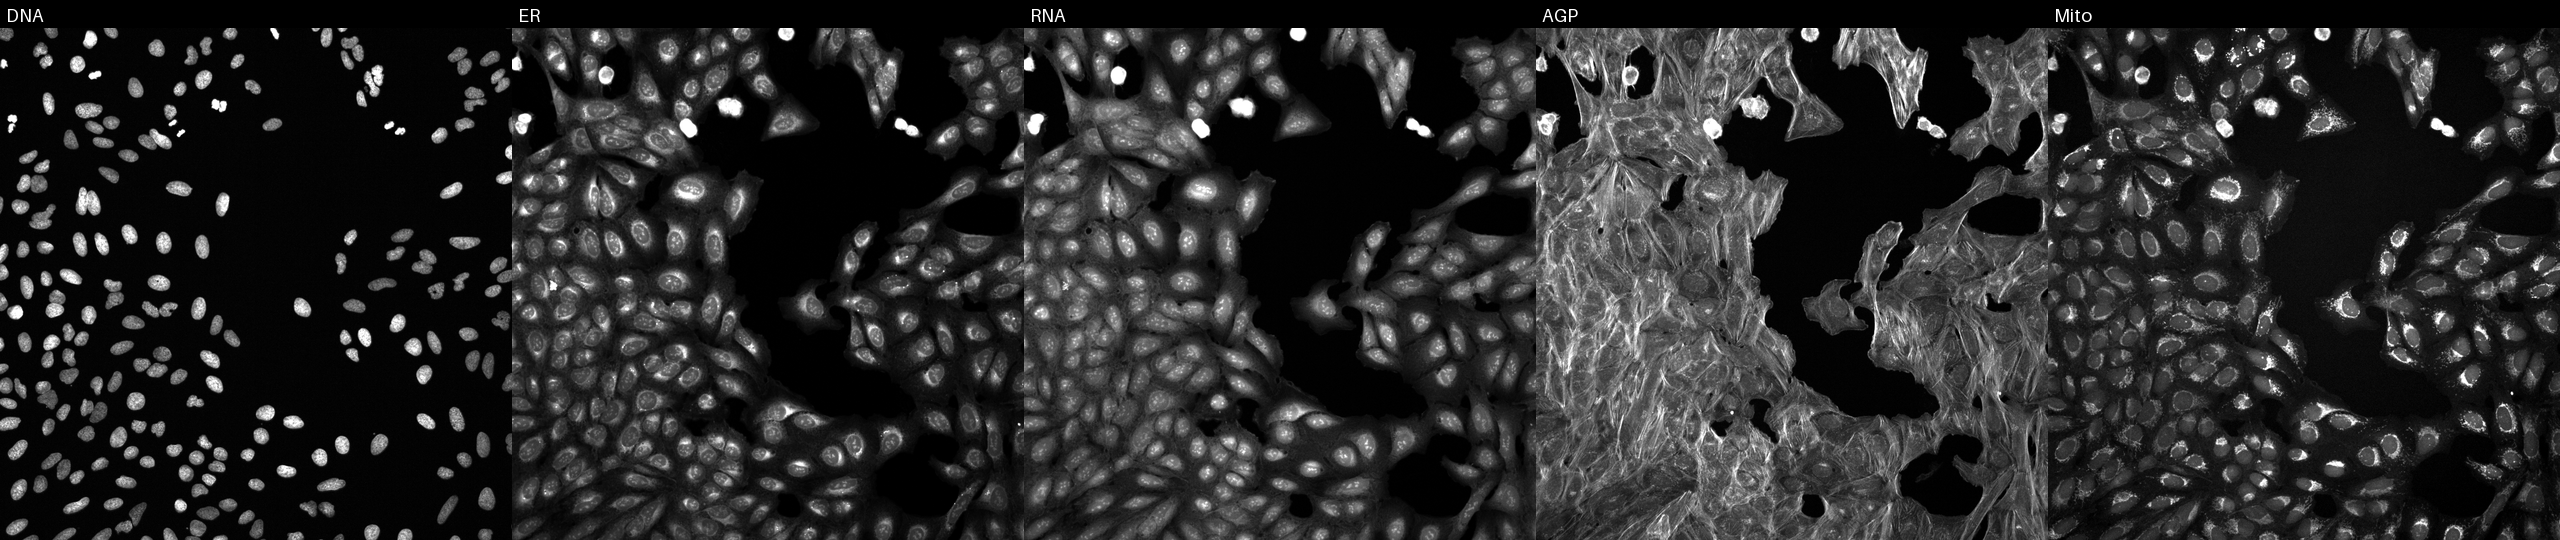
JUMP Cell Painting — TARGET2 plate. U2OS cells exposed to a small-molecule compound (InChIKey GVJHHUAWPYXKBD-UHFFFAOYSA-N) [SMILES: Cc1c(C)c2c(c(C)c1O)CCC(C)(CCCC(C)CCCC(C)CCCC(C)C)O2]. Channels (left→right): Hoechst 33342, concanavalin A, SYTO 14, phalloidin and WGA, MitoTracker. Source 6, plate 110000293093, well G09.